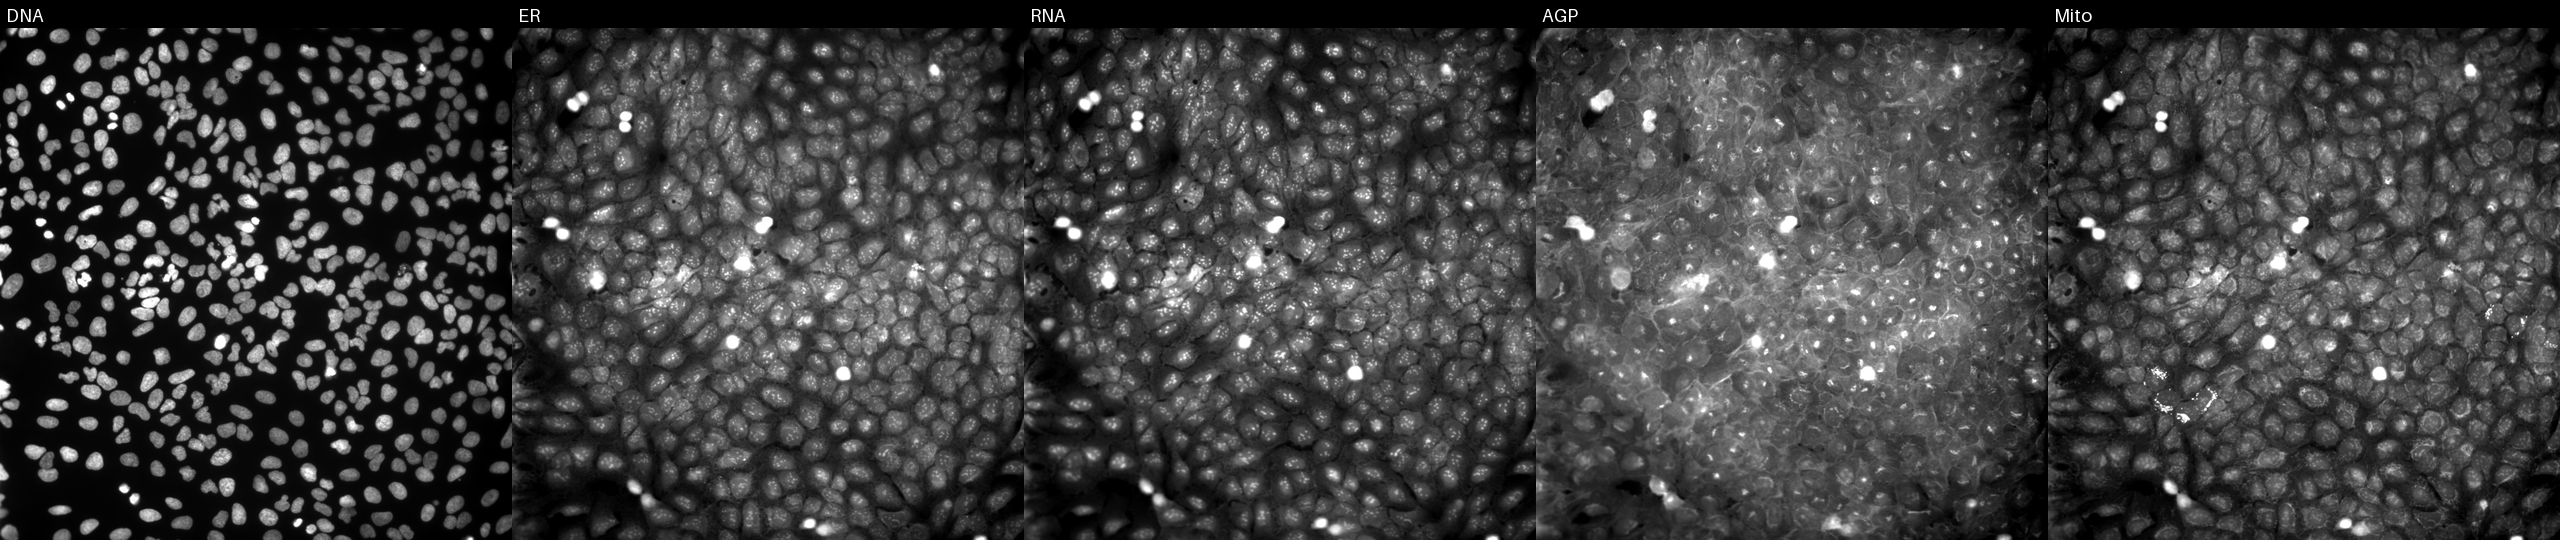
High-content fluorescence microscopy (Cell Painting). Cell line: U2OS. Perturbation: treated with a small-molecule compound (InChIKey VWOJESZFVONLRW-UHFFFAOYSA-N) (JUMP id JCP2022_096762). From left to right: DNA, ER, RNA, AGP, and Mito.